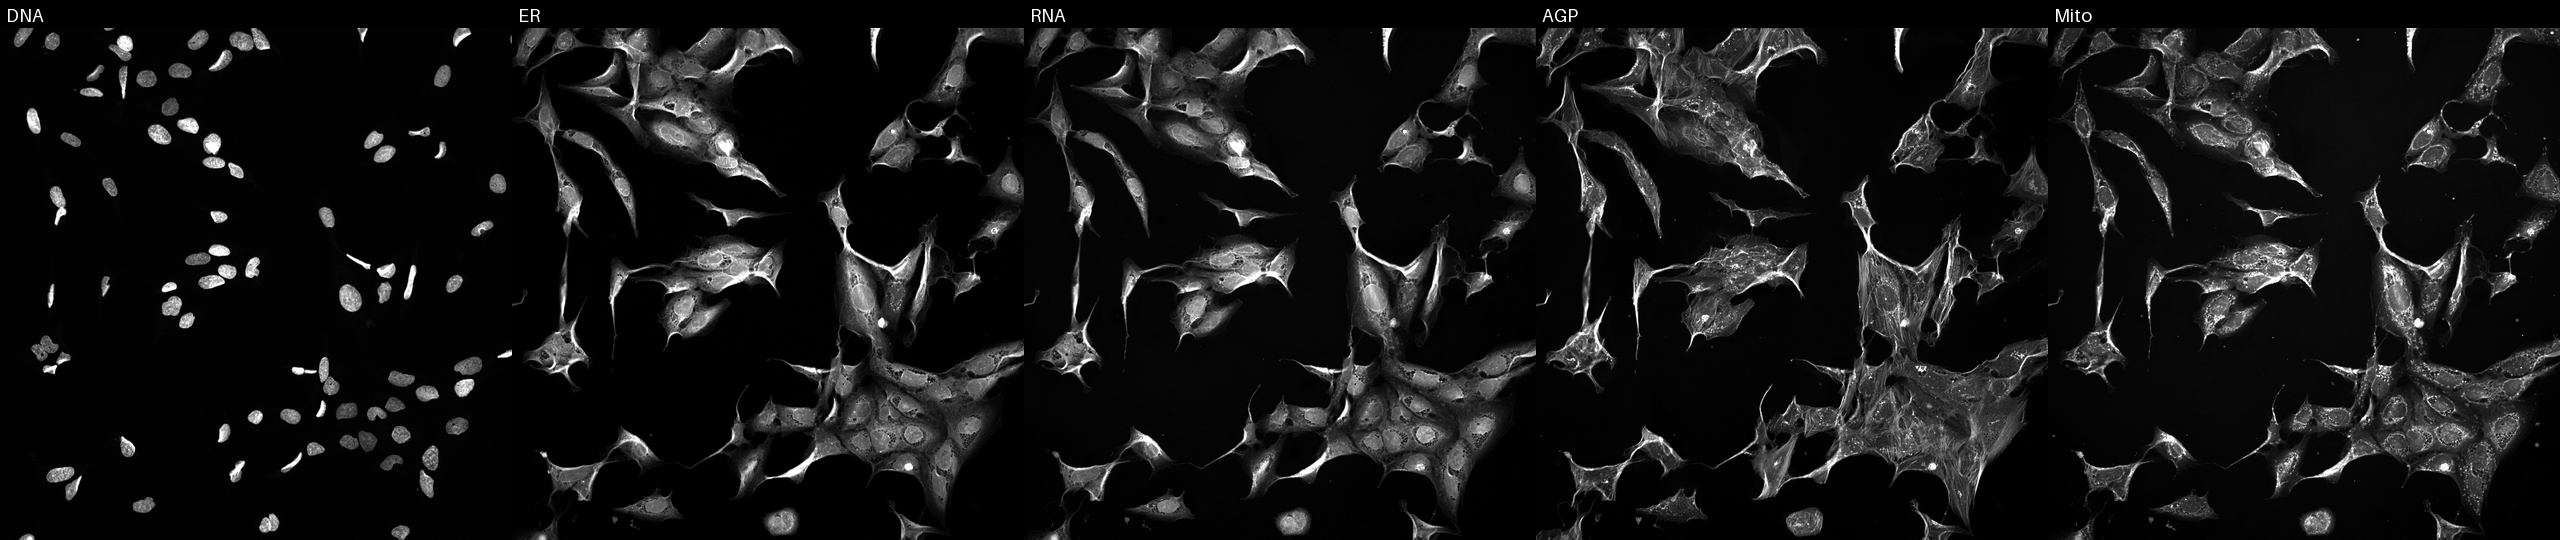
Five-channel Cell Painting image of U2OS cells perturbed with a small-molecule compound (InChIKey XLSYZSRXVVCHLS-UHFFFAOYSA-N). Panels show, left to right, DNA, ER, RNA, AGP, and Mito. Source 5, plate ACPJUM051, well H11.